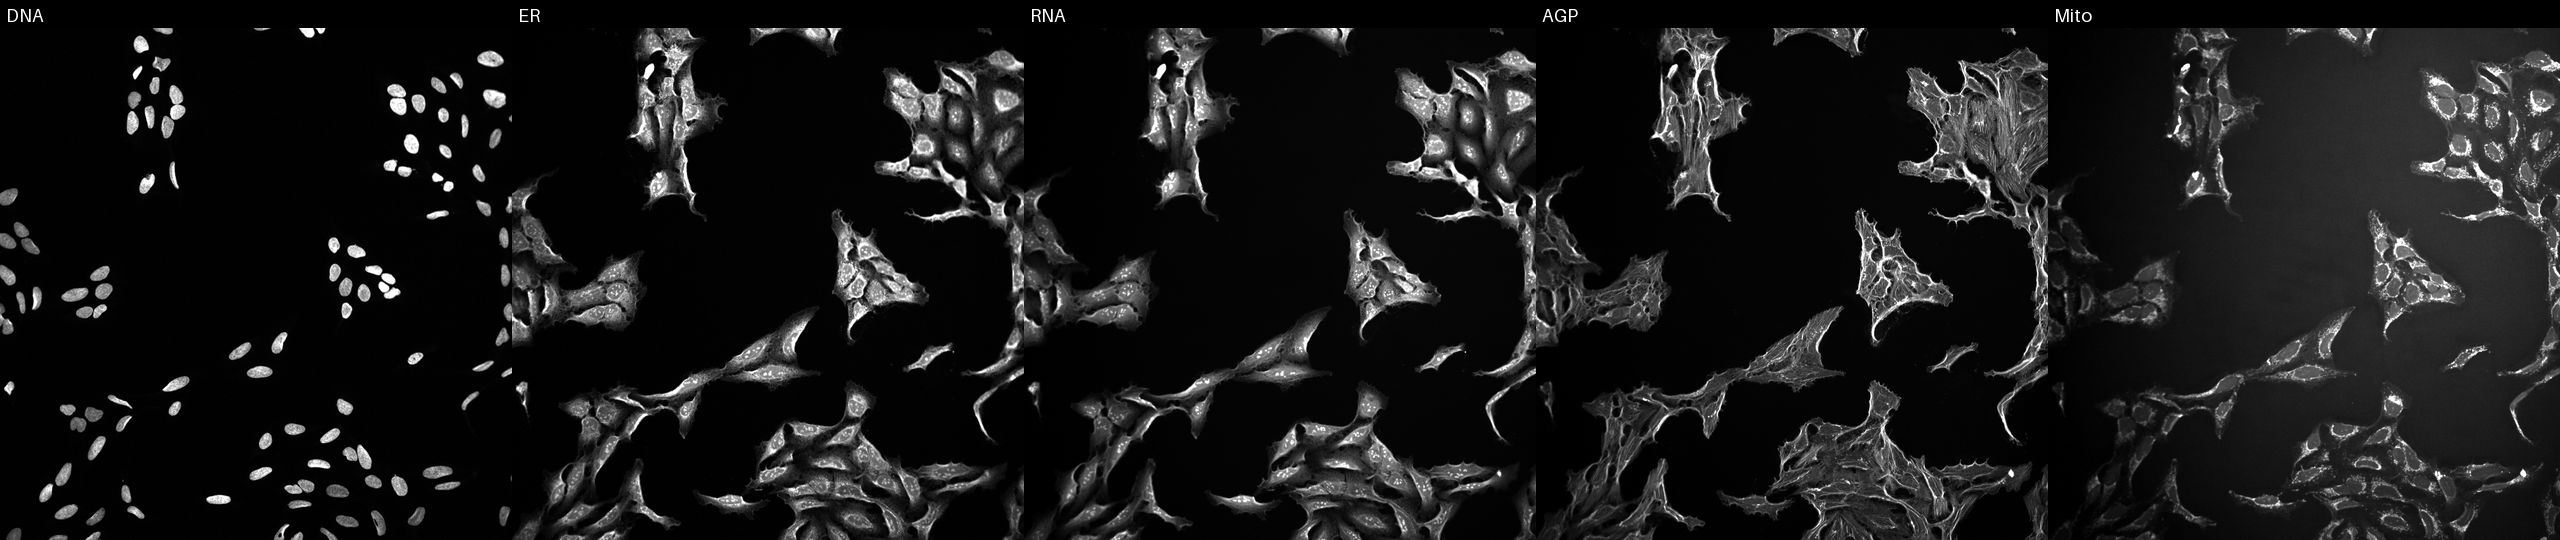
High-content fluorescence microscopy (Cell Painting). Cell line: U2OS. Perturbation: treated with a small-molecule compound (InChIKey KAJXOWFGKYKMMZ-UHFFFAOYSA-N) (JUMP id JCP2022_043287). From left to right: DNA, ER, RNA, AGP, and Mito.